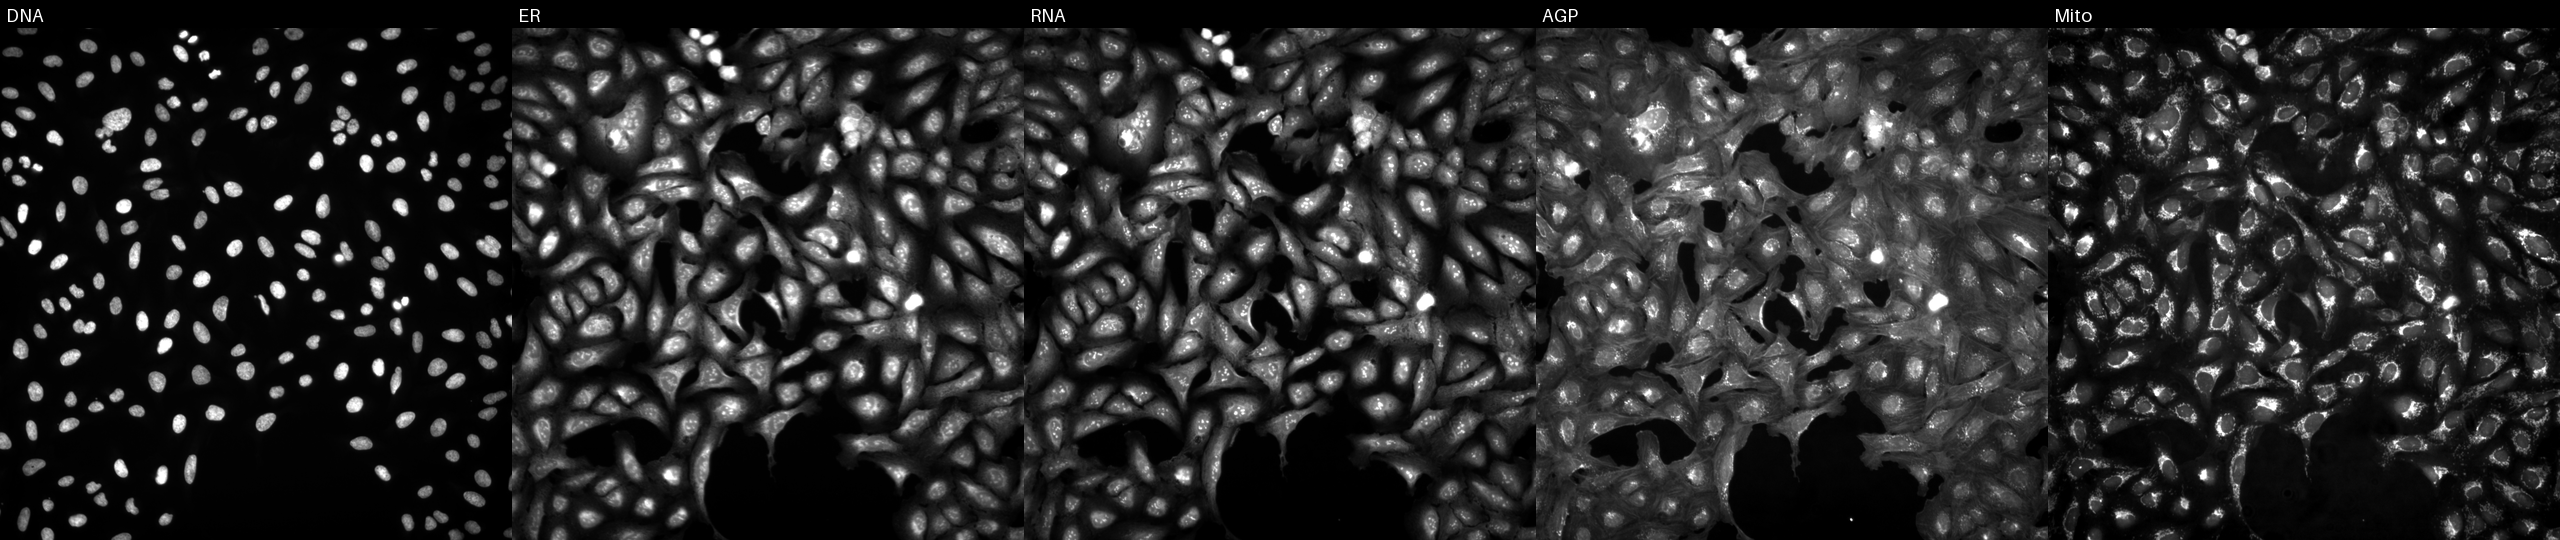
Five-channel Cell Painting image of U2OS cells in an empty control well (no perturbation) (JUMP id JCP2022_999999). Channels (left→right): DNA (nuclei); ER (endoplasmic reticulum); RNA (nucleoli and cytoplasmic RNA); AGP (actin cytoskeleton, Golgi, and plasma membrane); Mito (mitochondria). Source 4, plate BR00124793, well O08.